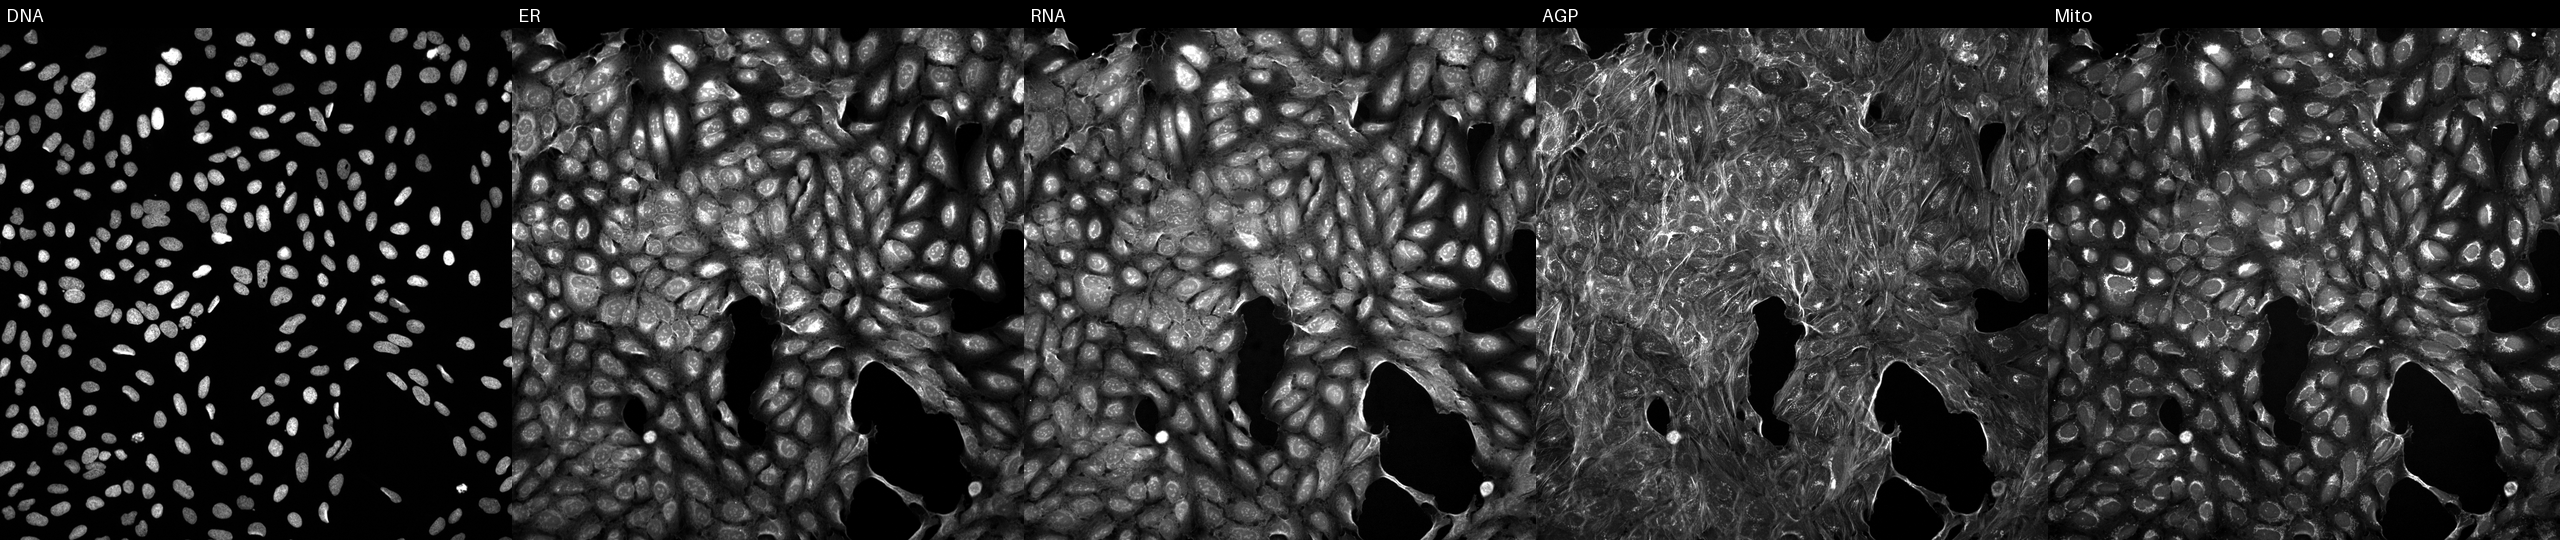
Channels (left→right): DNA, ER, RNA, AGP, and Mito. U2OS osteosarcoma cells perturbed with a small-molecule compound. Cell Painting assay, JUMP-CP dataset. Source 5, plate ACPJUM051, well N05.